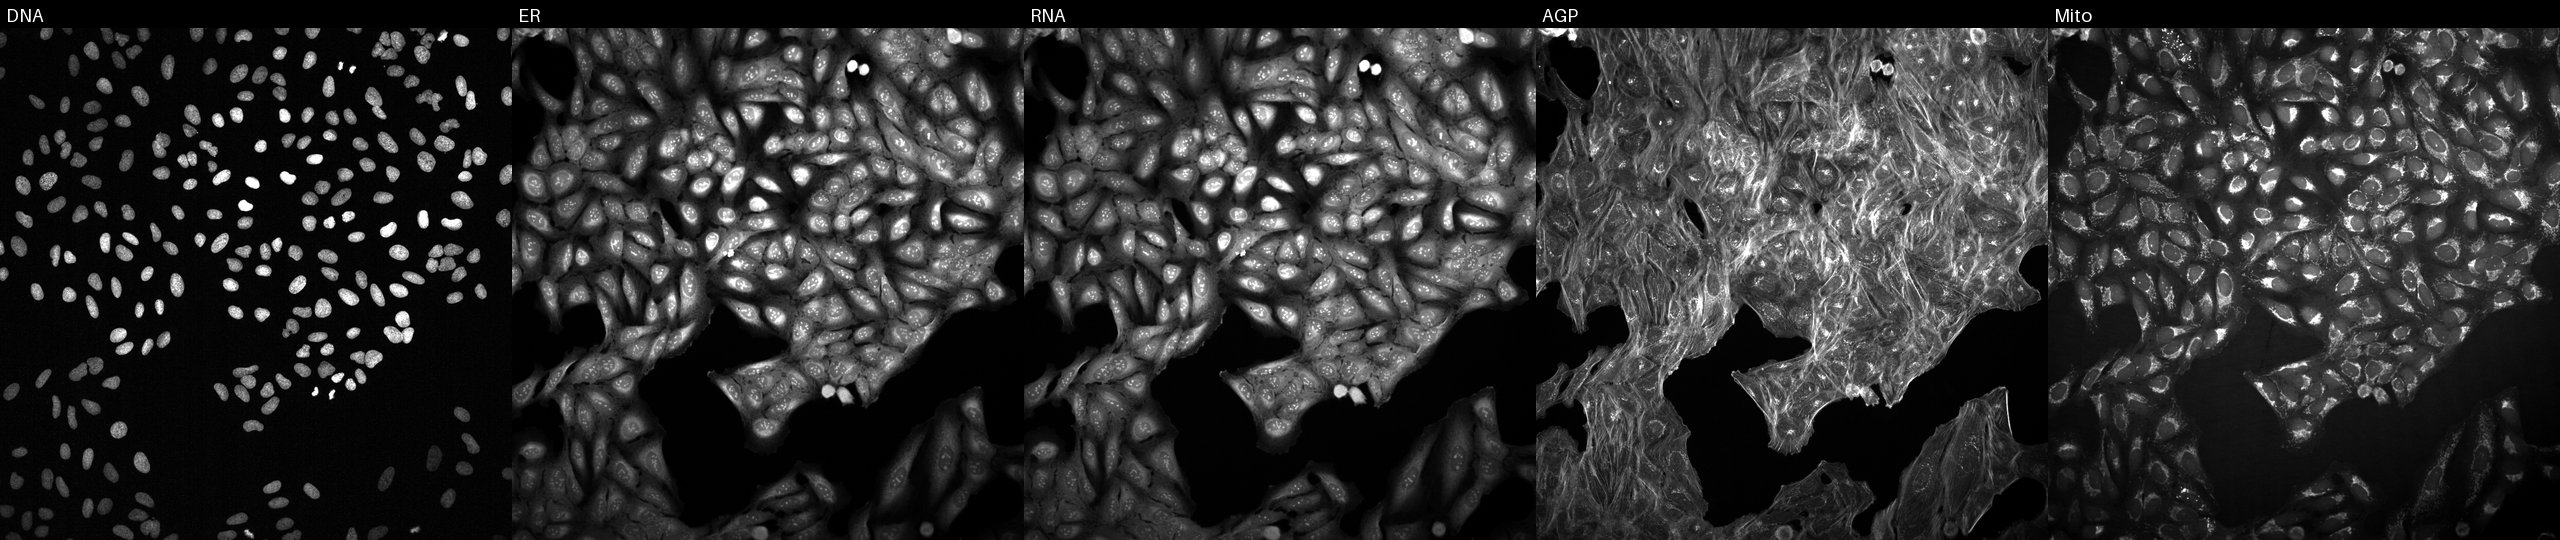
This image strip shows the five Cell Painting channels for a single field of U2OS cells exposed to a small-molecule compound (InChIKey HZWYISZDEYAUCH-UHFFFAOYSA-N) (JUMP id JCP2022_033715). Panels show, left to right, Hoechst 33342, concanavalin A, SYTO 14, phalloidin and WGA, MitoTracker. Source 2, plate 1053601756, well A19.